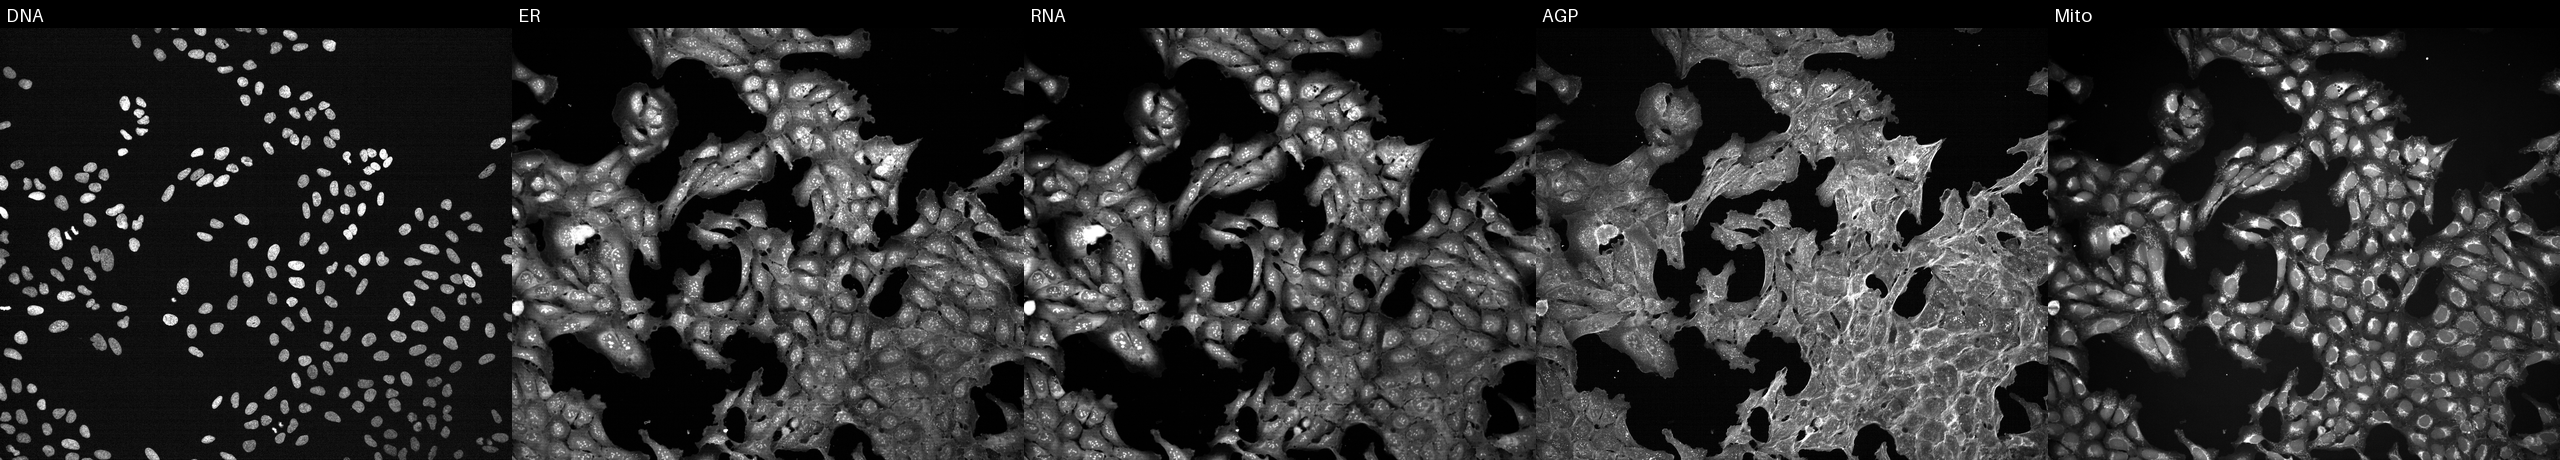
JUMP Cell Painting — TARGET2 plate. U2OS cells perturbed with a small-molecule compound (InChIKey JVGBTTIJPBFLTE-UHFFFAOYSA-N) [SMILES: O=C1NCN(c2ccccc2)C12CCN(CC1COc3ccccc3O1)CC2]. Channels (left→right): DNA (nuclei); ER (endoplasmic reticulum); RNA (nucleoli and cytoplasmic RNA); AGP (actin cytoskeleton, Golgi, and plasma membrane); Mito (mitochondria). Source 7, plate CP3-SC1-25, well L17.